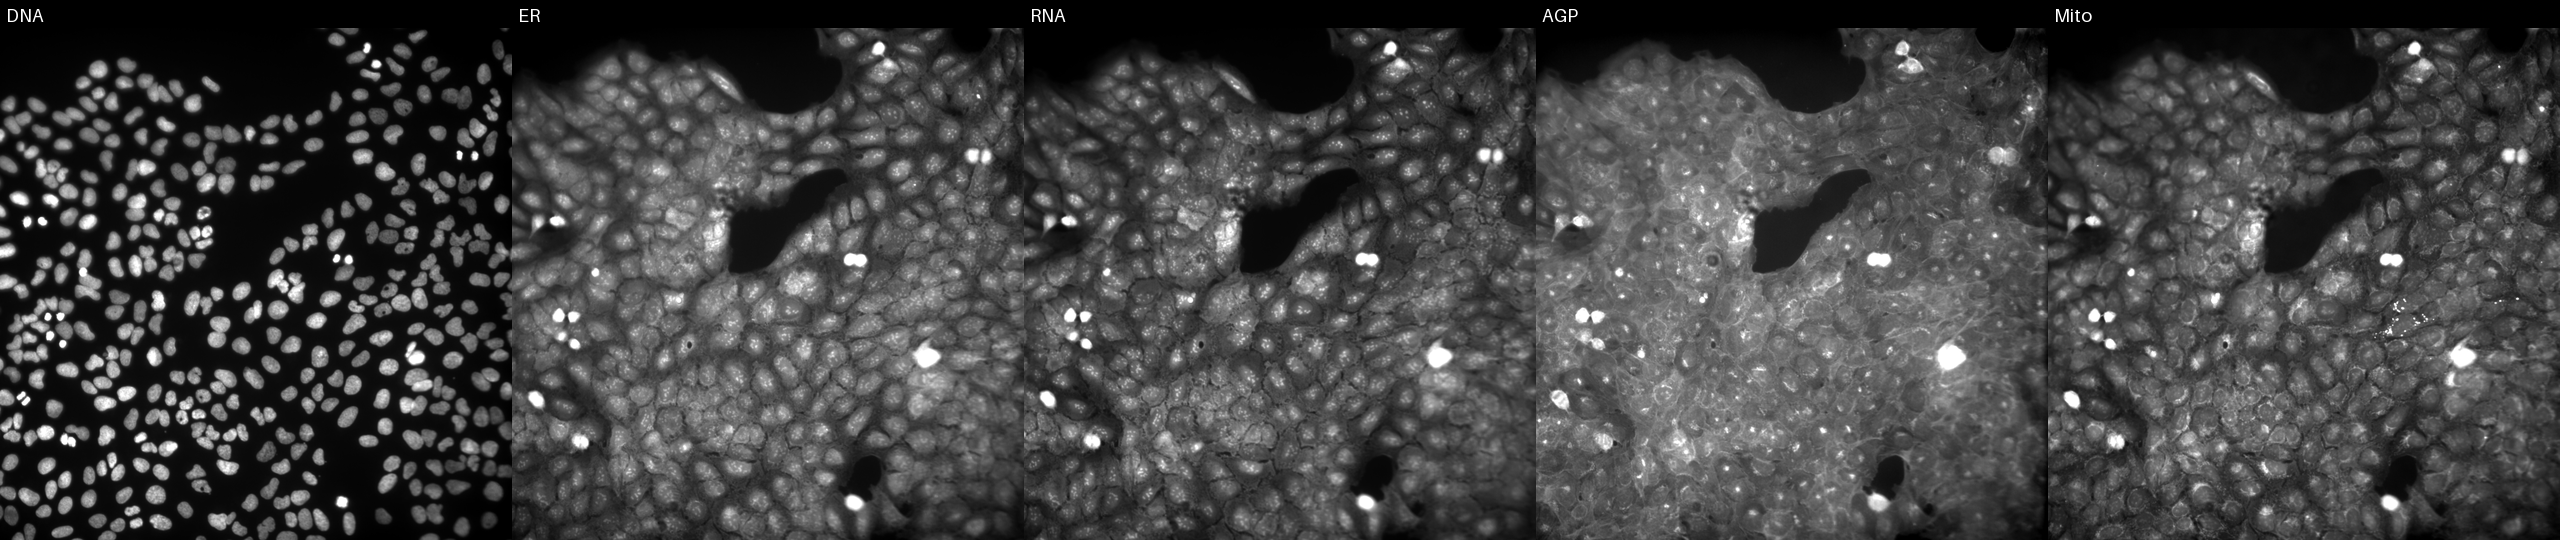
Five-channel Cell Painting image of U2OS cells treated with DMSO vehicle only (negative control) (JUMP id JCP2022_033924). From left to right: DNA, ER, RNA, AGP, and Mito. Source 9, plate GR00003382, well AD47.